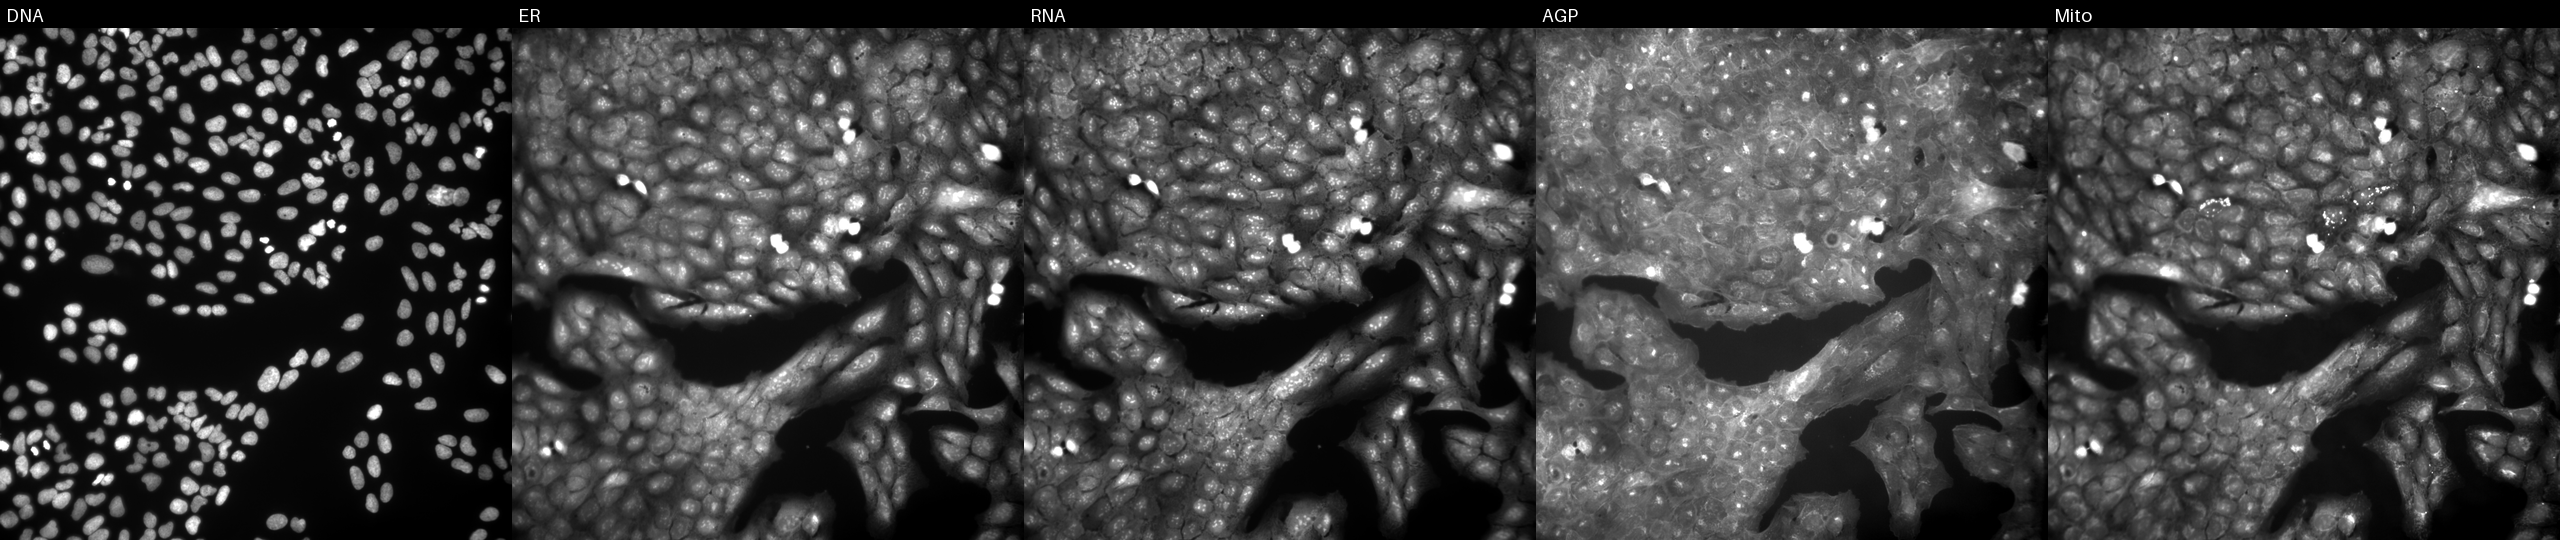
JUMP Cell Painting — COMPOUND plate. U2OS cells exposed to a small-molecule compound (InChIKey NTIDMTFXCSMODC-UHFFFAOYSA-N). Panels show, left to right, DNA, ER, RNA, AGP, and Mito.